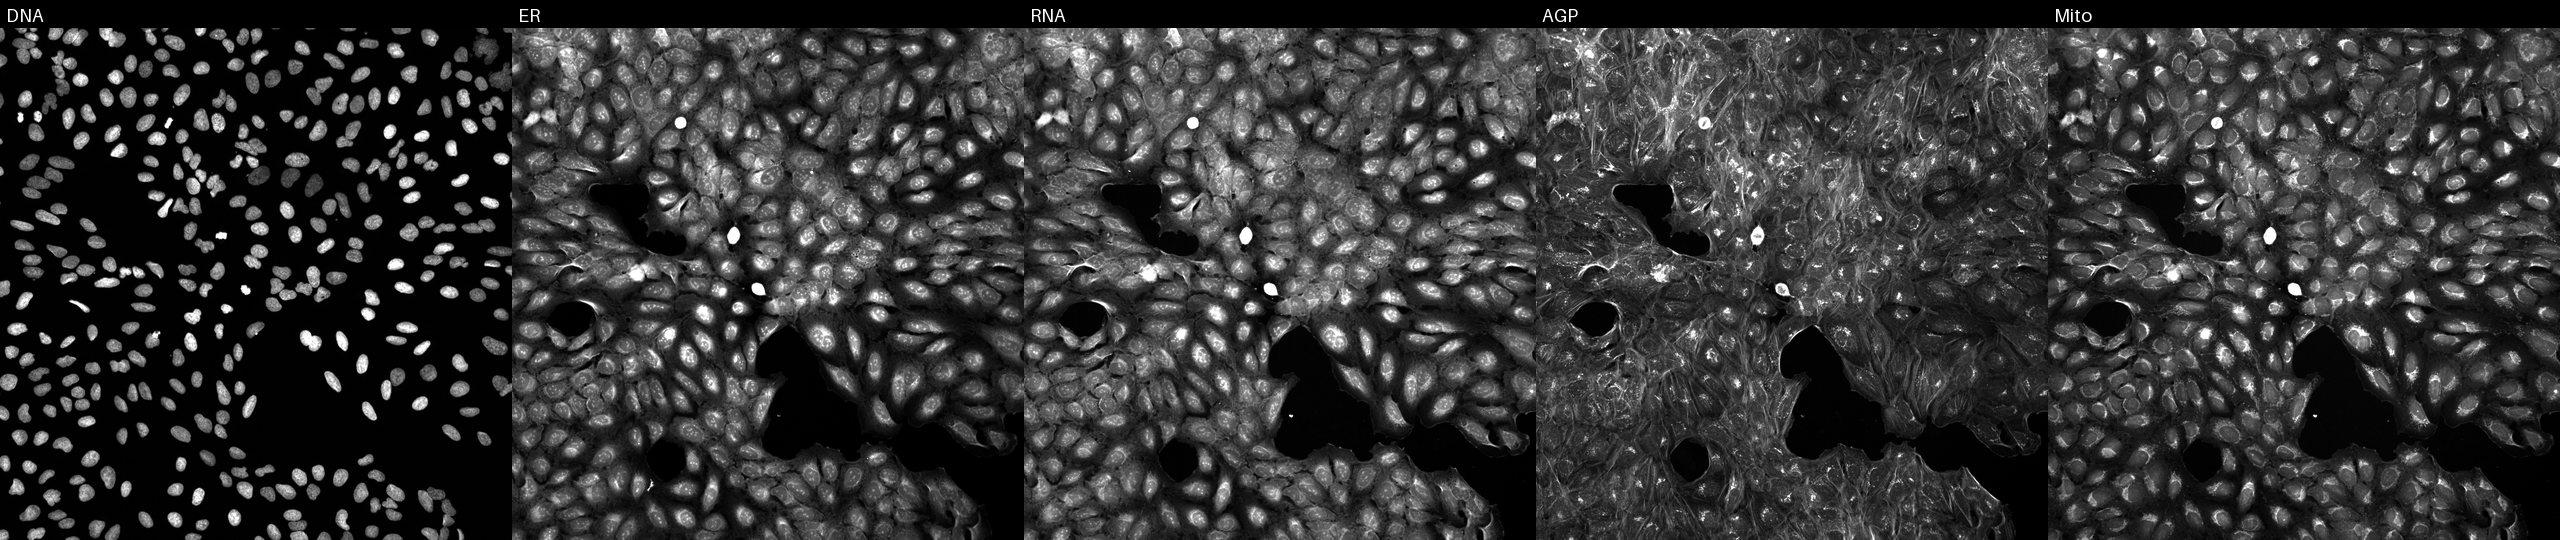
JUMP Cell Painting — COMPOUND plate. U2OS cells treated with a small-molecule compound (InChIKey MWKLOICUQBHIEM-UHFFFAOYSA-N) (JUMP id JCP2022_056971). The five panels, left to right, show DNA (nuclei); ER (endoplasmic reticulum); RNA (nucleoli and cytoplasmic RNA); AGP (actin cytoskeleton, Golgi, and plasma membrane); Mito (mitochondria). Source 5, plate APTJUM106, well I22.